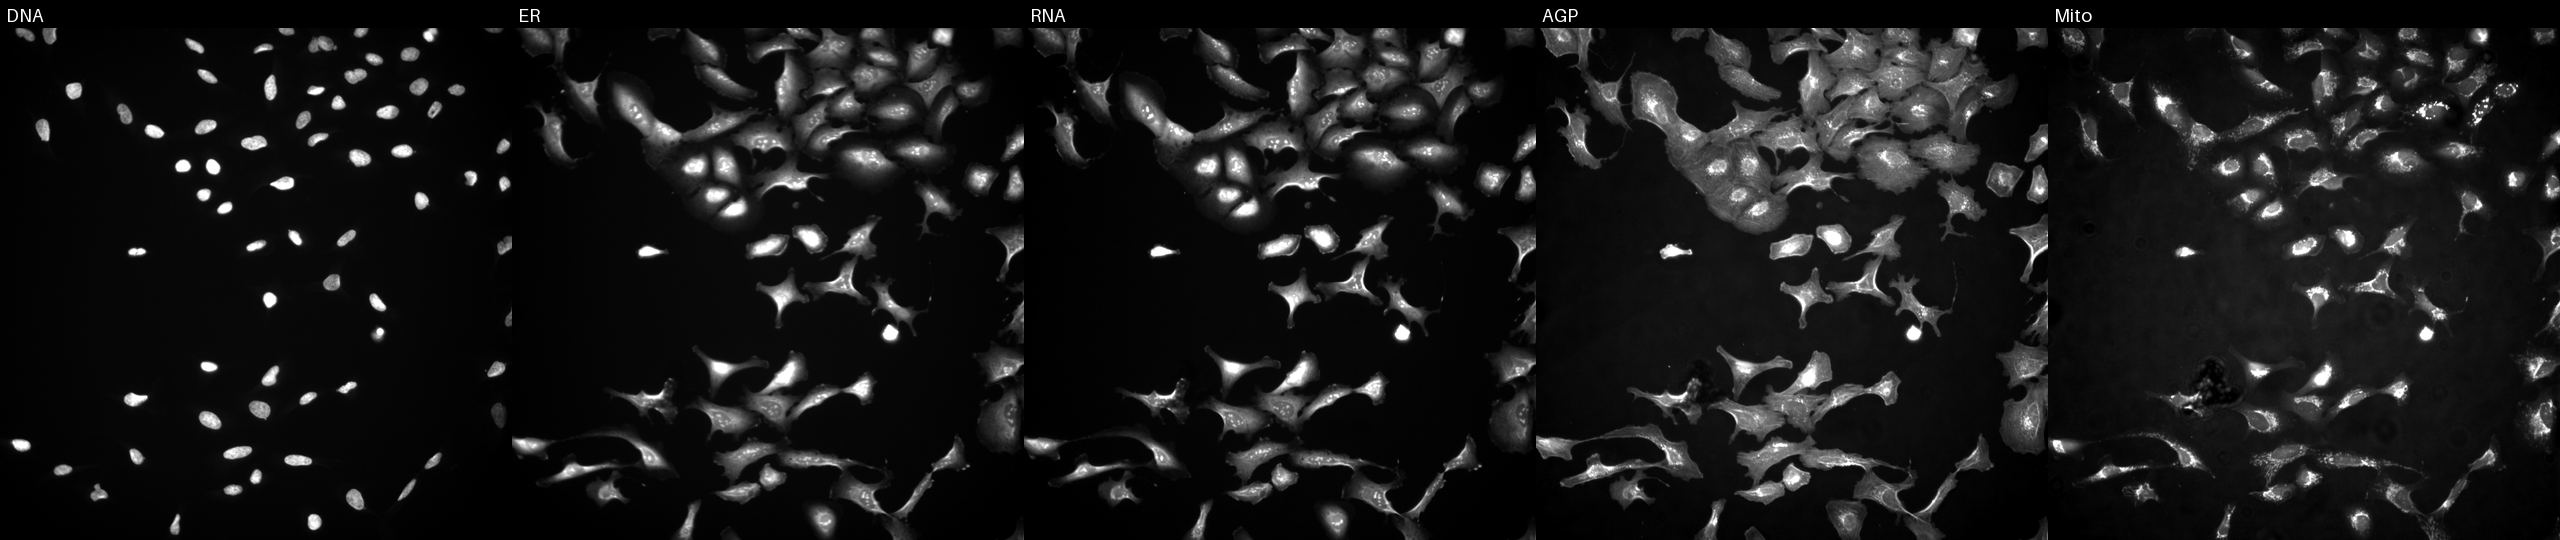
U2OS cells, Cell Painting assay, overexpressing SATB2 via ORF transduction. From left to right: DNA (nuclei); ER (endoplasmic reticulum); RNA (nucleoli and cytoplasmic RNA); AGP (actin cytoskeleton, Golgi, and plasma membrane); Mito (mitochondria). Each panel is percentile-stretched 16-bit fluorescence. Source 4, plate BR00117035, well J24.